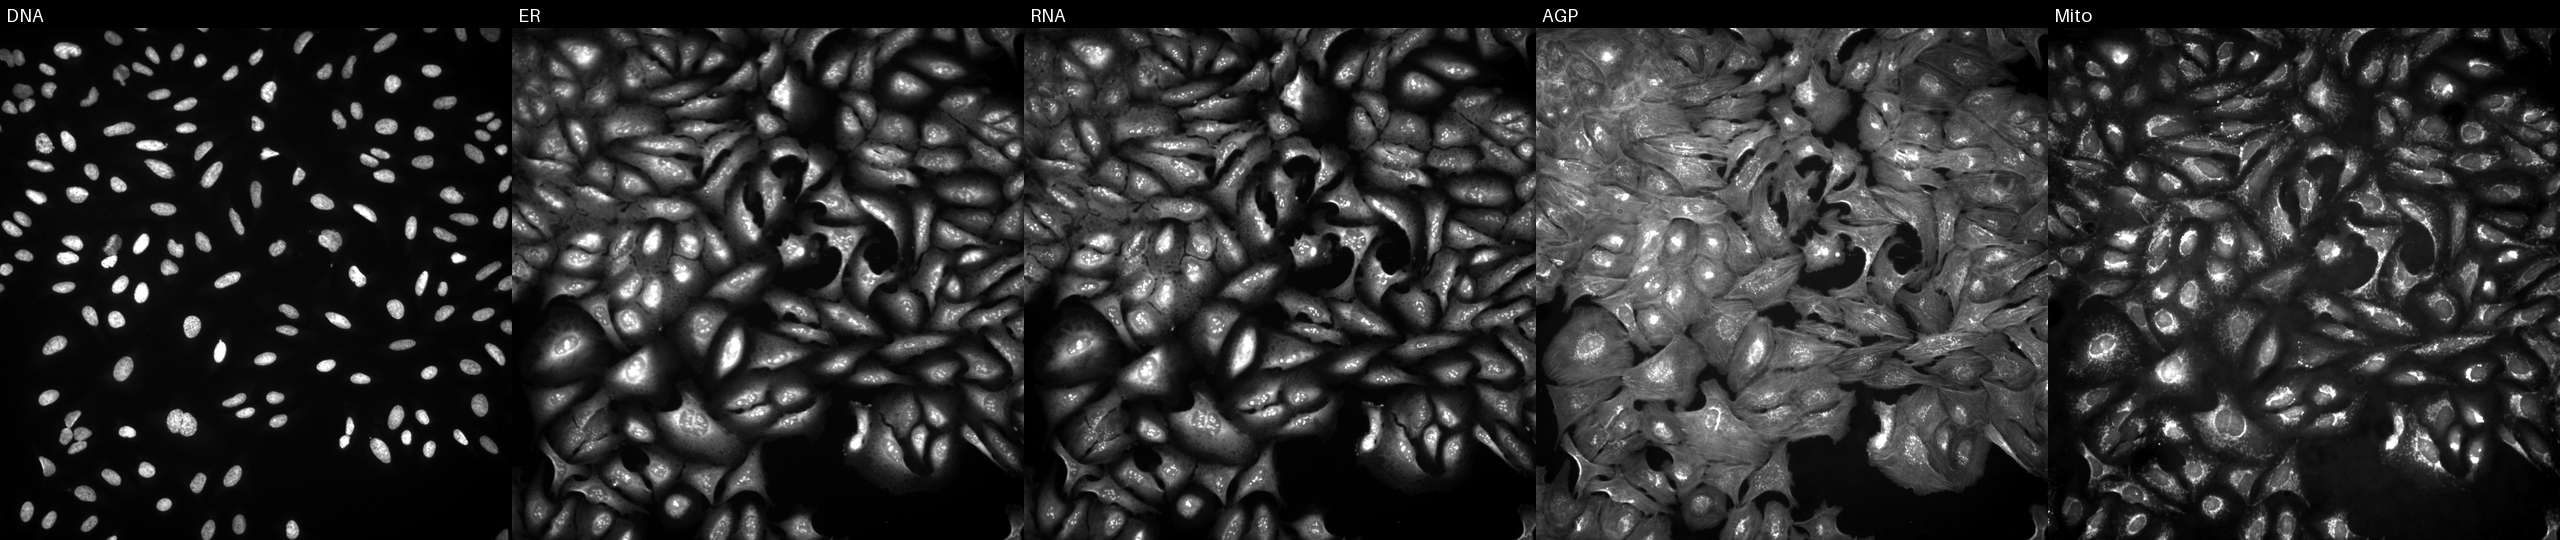
The five panels, left to right, show DNA, ER, RNA, AGP, and Mito. U2OS osteosarcoma cells with TGIF2 overexpressed (ORF) (JUMP id JCP2022_903647). Cell Painting assay, JUMP-CP dataset.